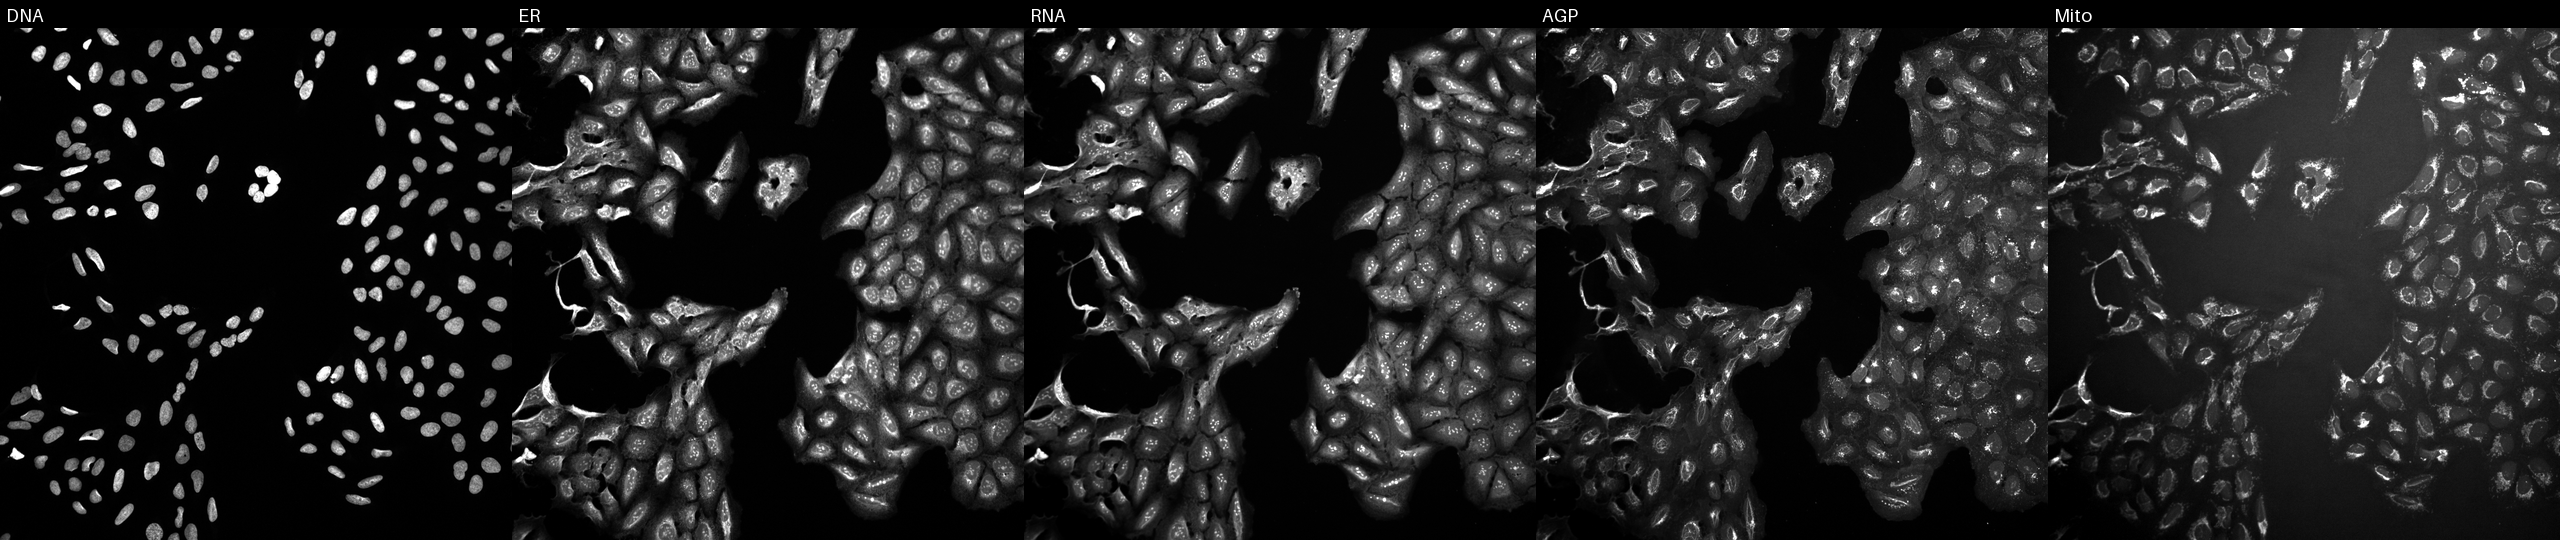
High-content fluorescence microscopy (Cell Painting). Cell line: U2OS. Perturbation: exposed to a small-molecule compound (InChIKey GYYRMJMXXLJZAB-UHFFFAOYSA-N). Panels show, left to right, Hoechst 33342, concanavalin A, SYTO 14, phalloidin and WGA, MitoTracker. Source 10, plate Dest210803-153958, well E16.